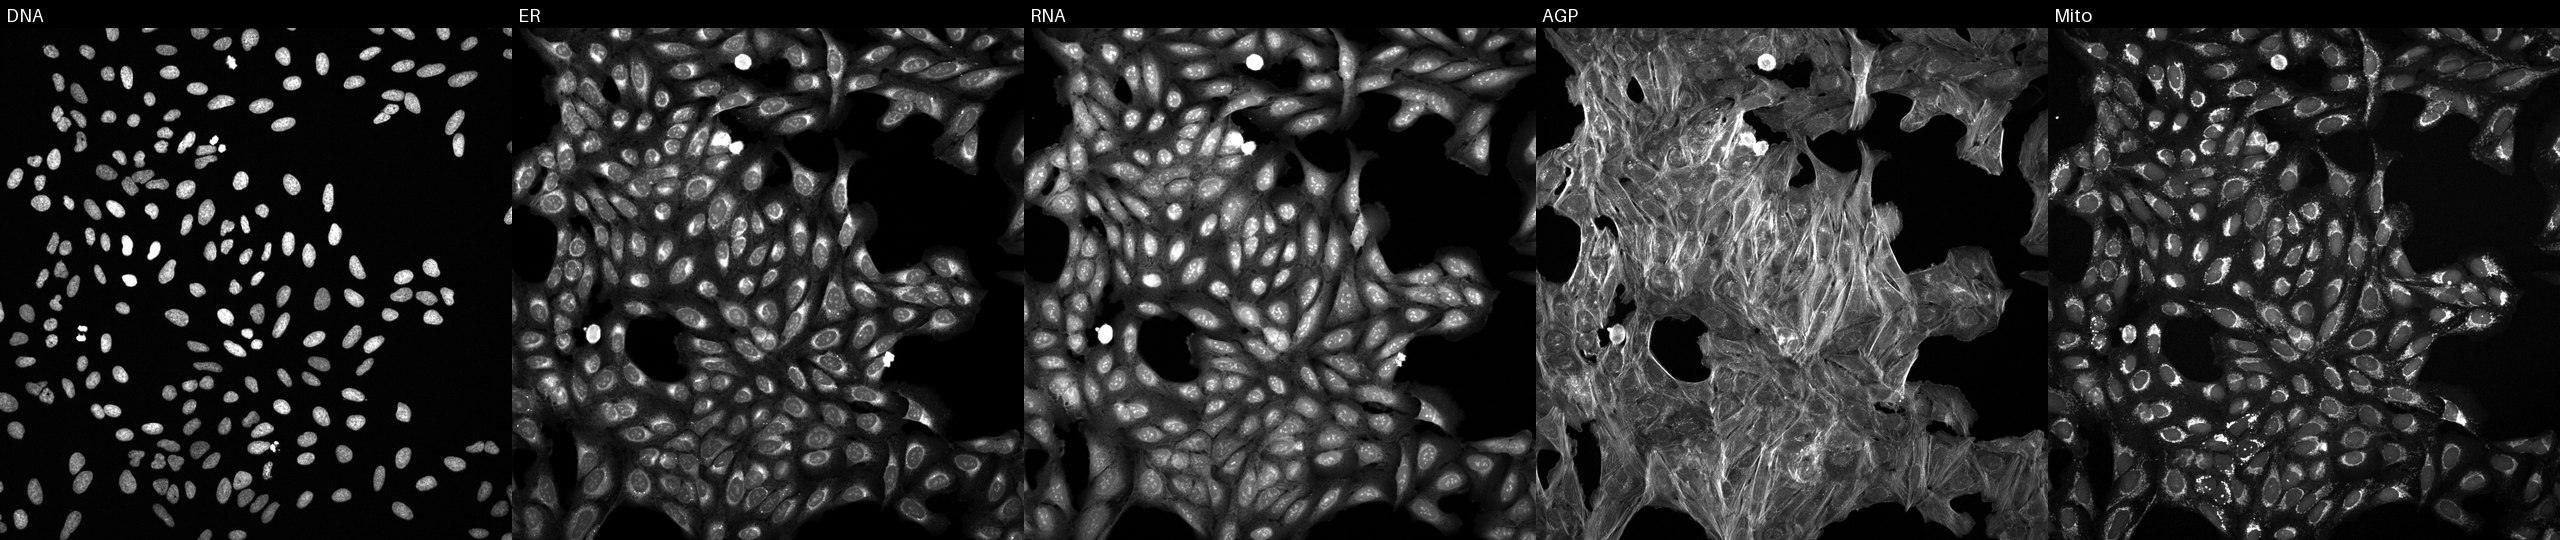
U2OS cells, Cell Painting assay, treated with a small-molecule compound (JUMP id JCP2022_036173). Panels show, left to right, DNA, ER, RNA, AGP, and Mito. Each panel is percentile-stretched 16-bit fluorescence.